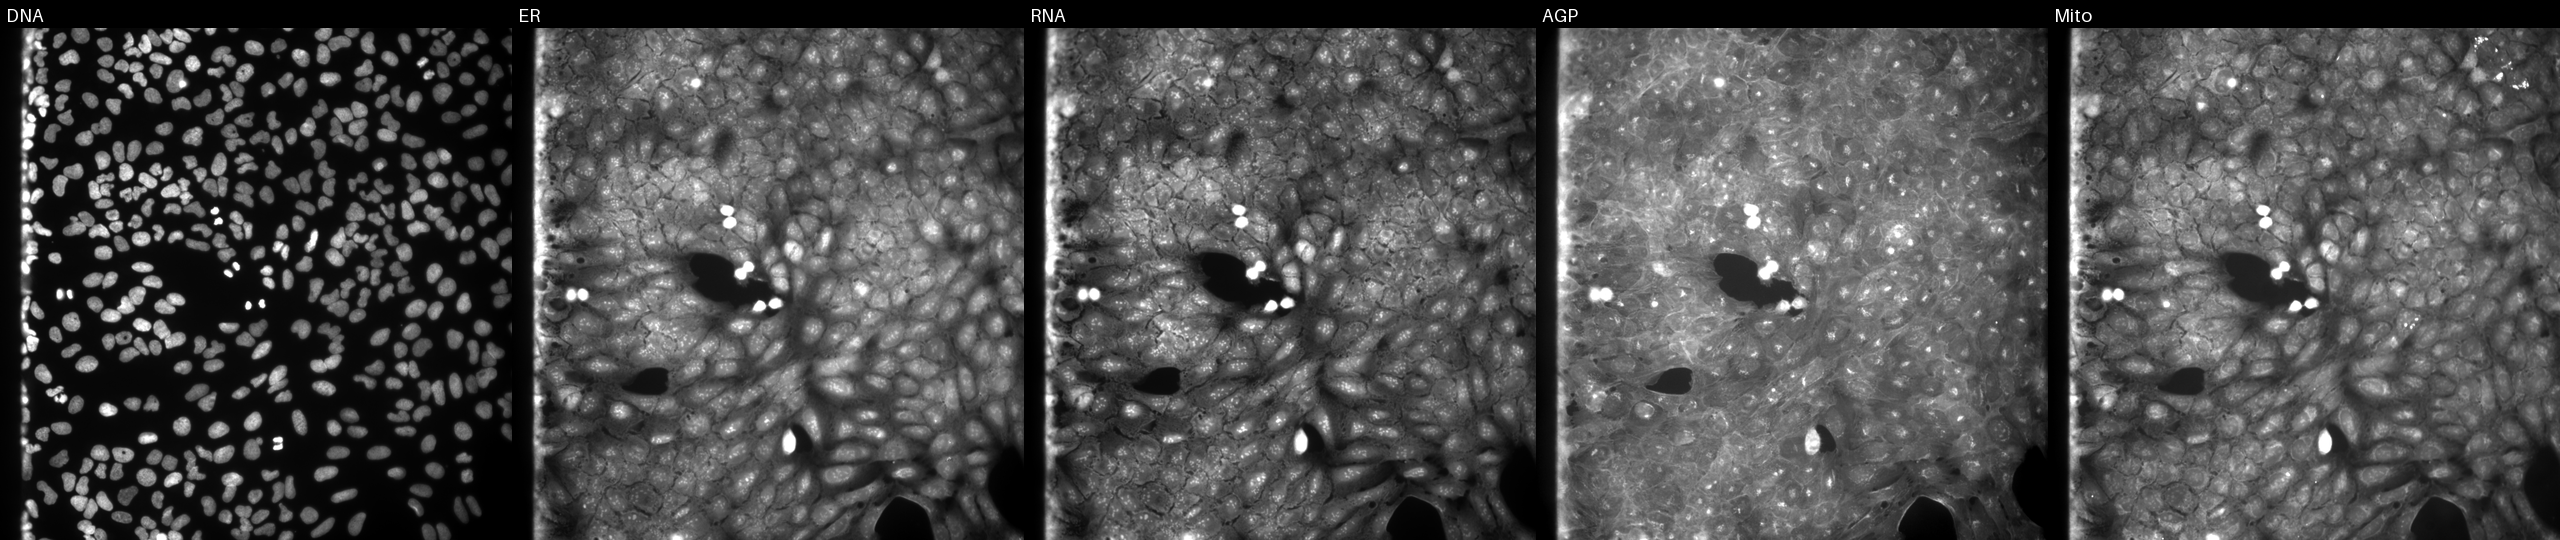
This image strip shows the five Cell Painting channels for a single field of U2OS cells treated with a small-molecule compound (InChIKey CYDFTQZJAGEURD-UHFFFAOYSA-N) (JUMP id JCP2022_014187). Channels (left→right): DNA (nuclei); ER (endoplasmic reticulum); RNA (nucleoli and cytoplasmic RNA); AGP (actin cytoskeleton, Golgi, and plasma membrane); Mito (mitochondria).